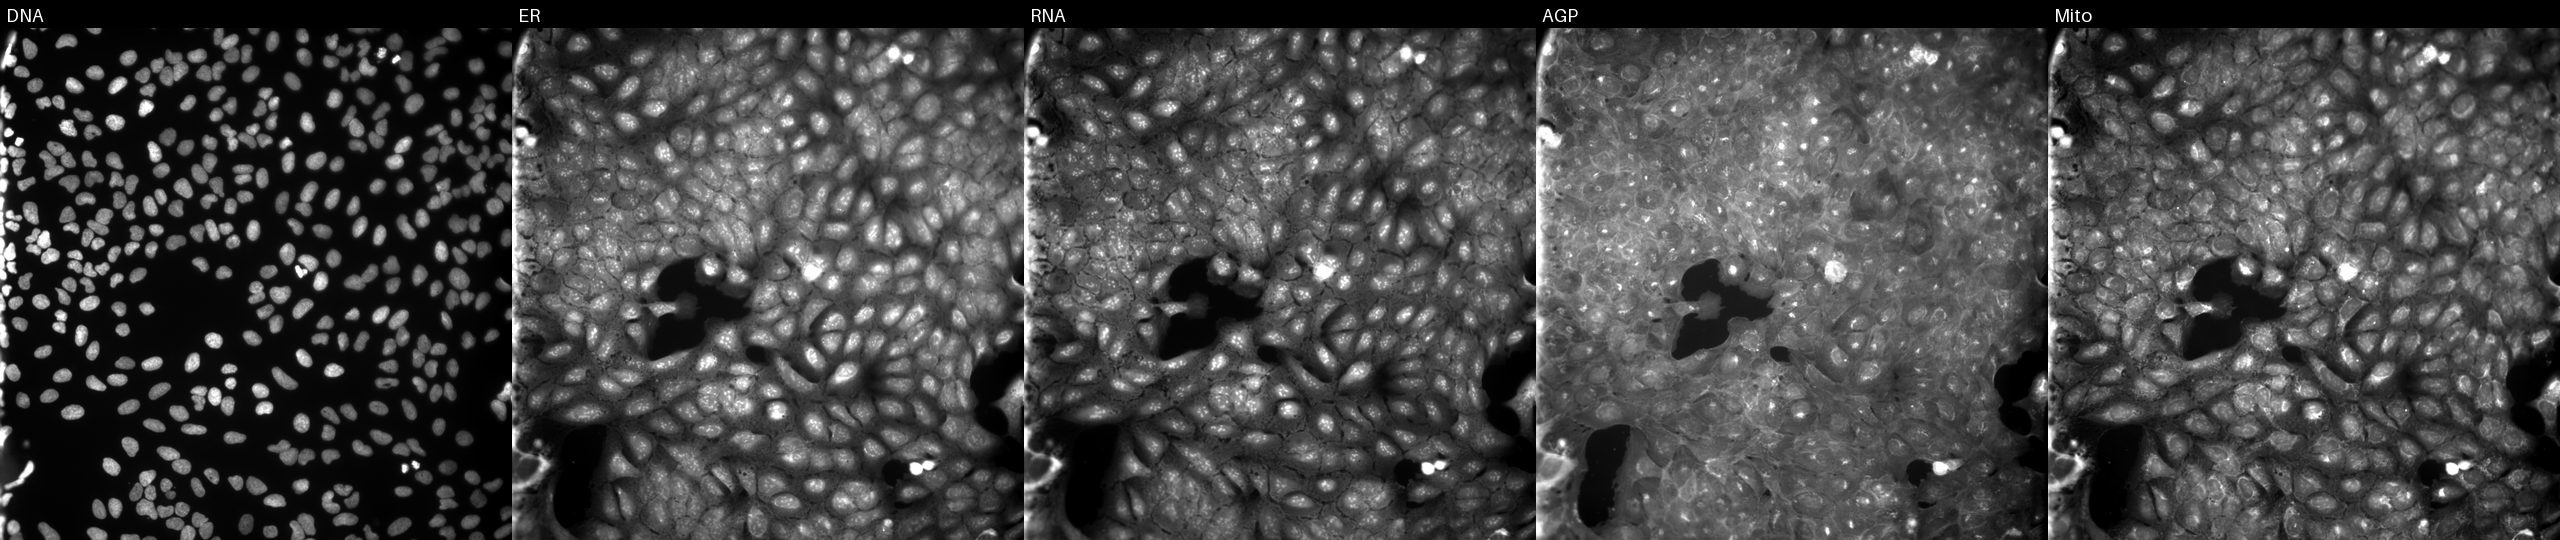
This image strip shows the five Cell Painting channels for a single field of U2OS cells treated with a small-molecule compound (InChIKey XTBWHDGXIYEPSS-UHFFFAOYSA-N). From left to right: Hoechst 33342, concanavalin A, SYTO 14, phalloidin and WGA, MitoTracker.